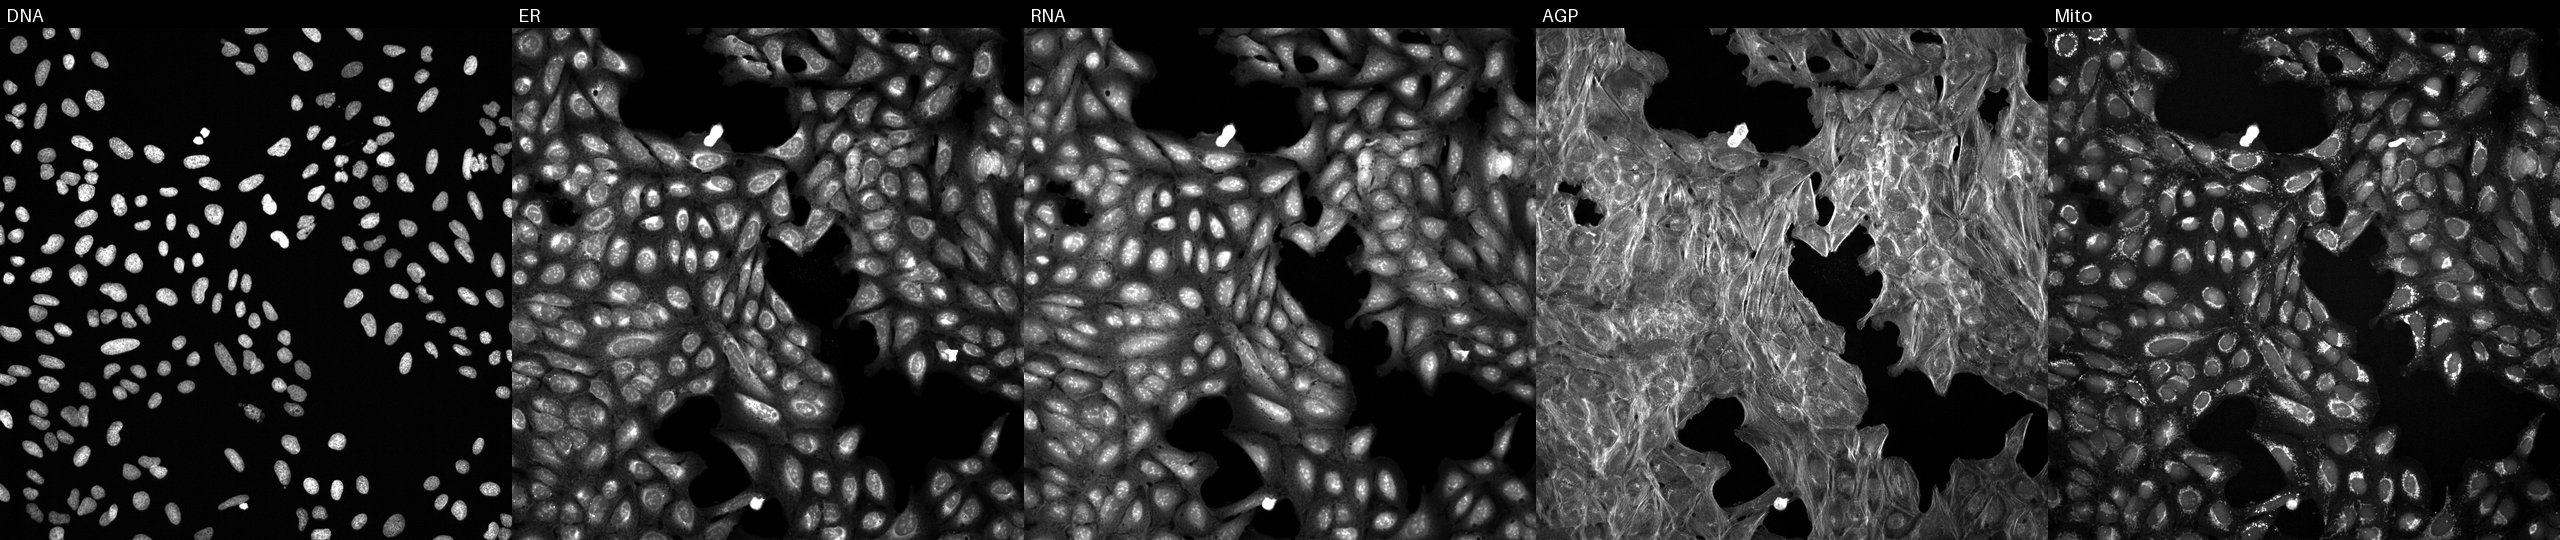
This image strip shows the five Cell Painting channels for a single field of U2OS cells perturbed with a small-molecule compound (InChIKey HWHLPVGTWGOCJO-UHFFFAOYSA-N) [SMILES: OC(CCN1CCCCC1)(c1ccccc1)C1CCCCC1]. From left to right: Hoechst 33342, concanavalin A, SYTO 14, phalloidin and WGA, MitoTracker.